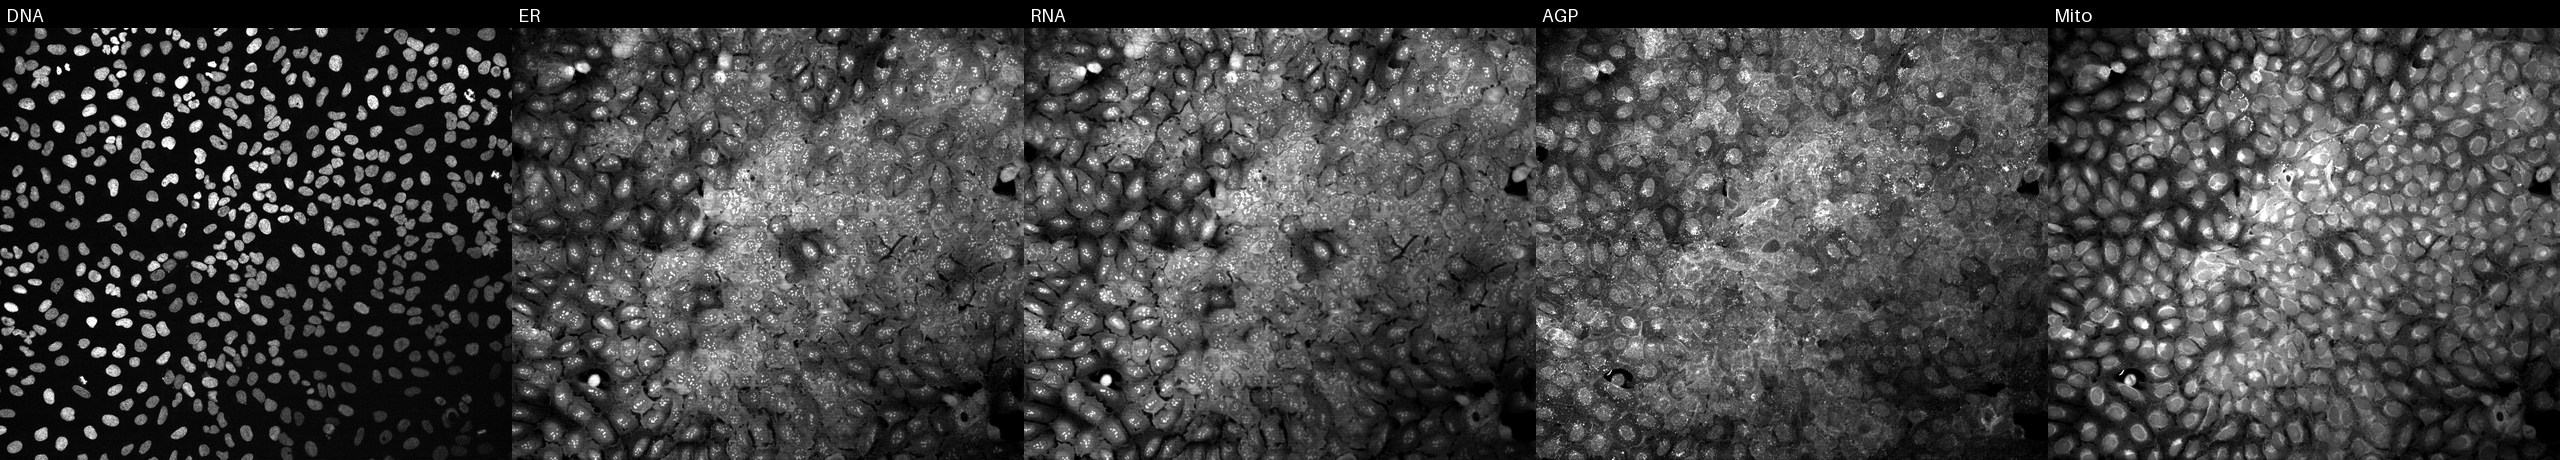
High-content fluorescence microscopy (Cell Painting). Cell line: U2OS. Perturbation: CRISPR-edited to disrupt RASAL1 (JUMP id JCP2022_805847). From left to right: DNA, ER, RNA, AGP, and Mito. Source 13, plate CP-CC9-R1-01, well L21.